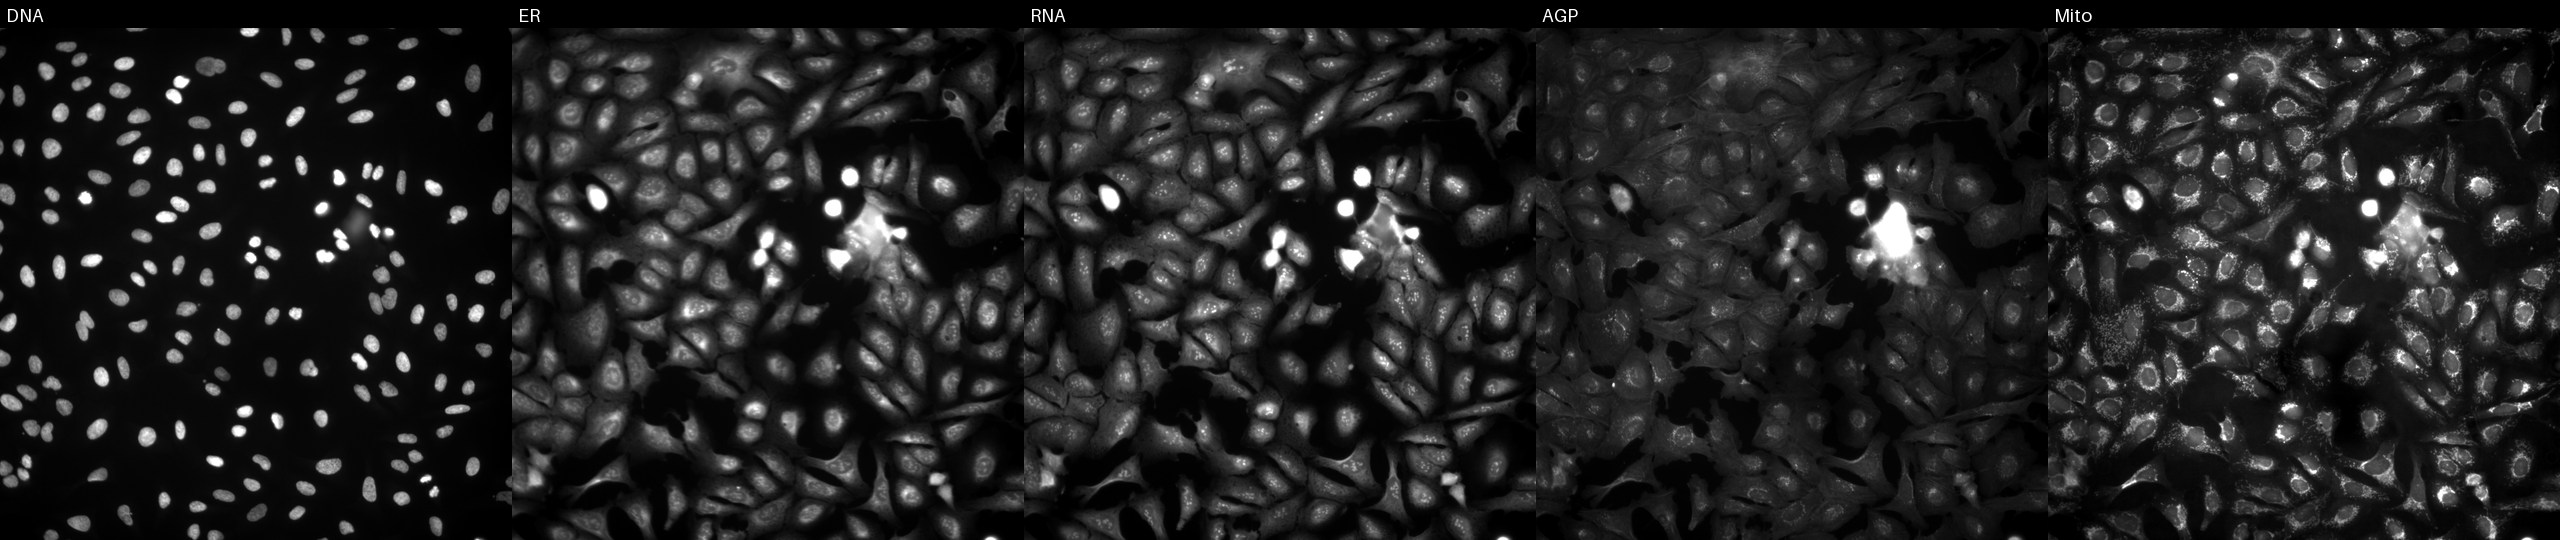
U2OS cells, Cell Painting assay, overexpressing SHFL via ORF transduction (JUMP id JCP2022_911383). Channels (left→right): DNA, ER, RNA, AGP, and Mito. Each panel is percentile-stretched 16-bit fluorescence.